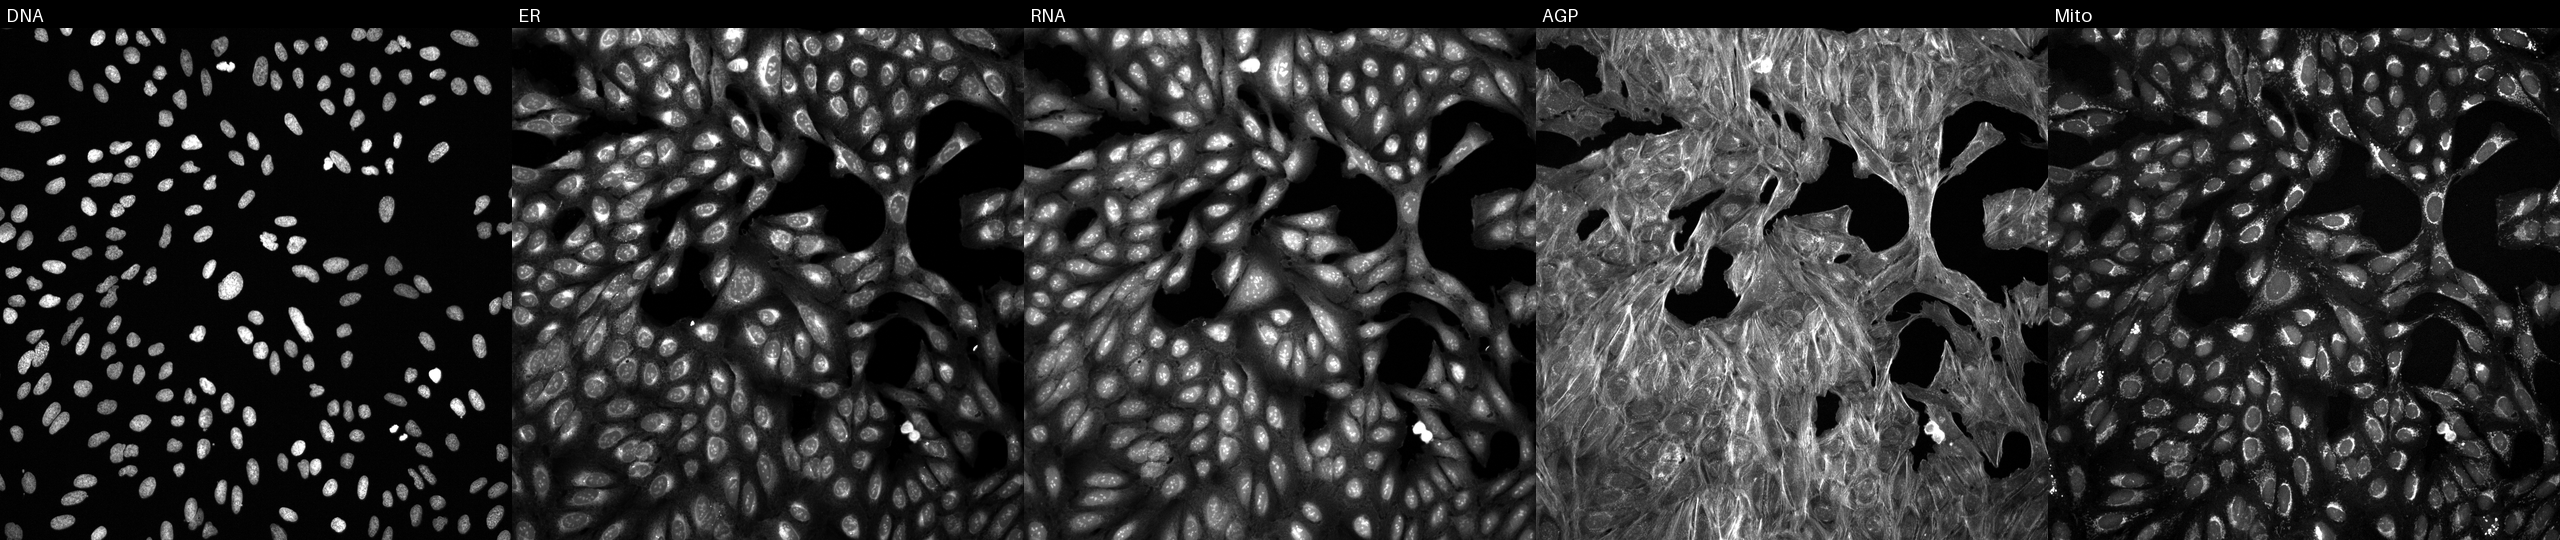
Five-channel Cell Painting image of U2OS cells exposed to DMSO alone as a negative control. The five panels, left to right, show DNA (nuclei); ER (endoplasmic reticulum); RNA (nucleoli and cytoplasmic RNA); AGP (actin cytoskeleton, Golgi, and plasma membrane); Mito (mitochondria). Source 6, plate 110000293081, well M18.